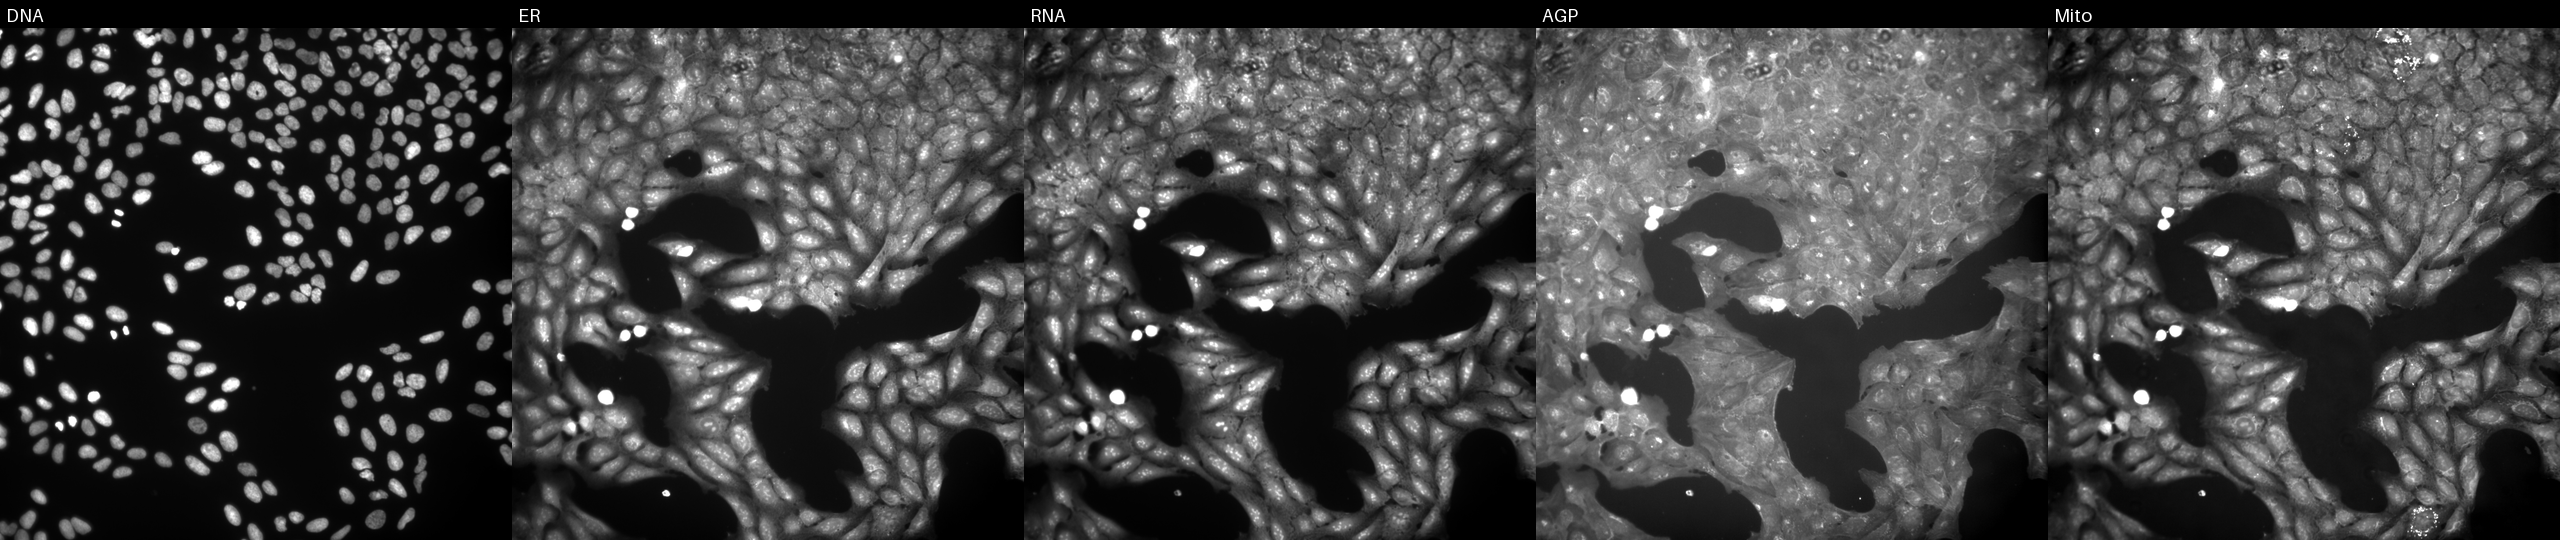
The five panels, left to right, show DNA, ER, RNA, AGP, and Mito. U2OS osteosarcoma cells exposed to a small-molecule compound (InChIKey FRCWAQMDSSPPFN-UHFFFAOYSA-N). Cell Painting assay, JUMP-CP dataset. Source 9, plate GR00003382, well G42.